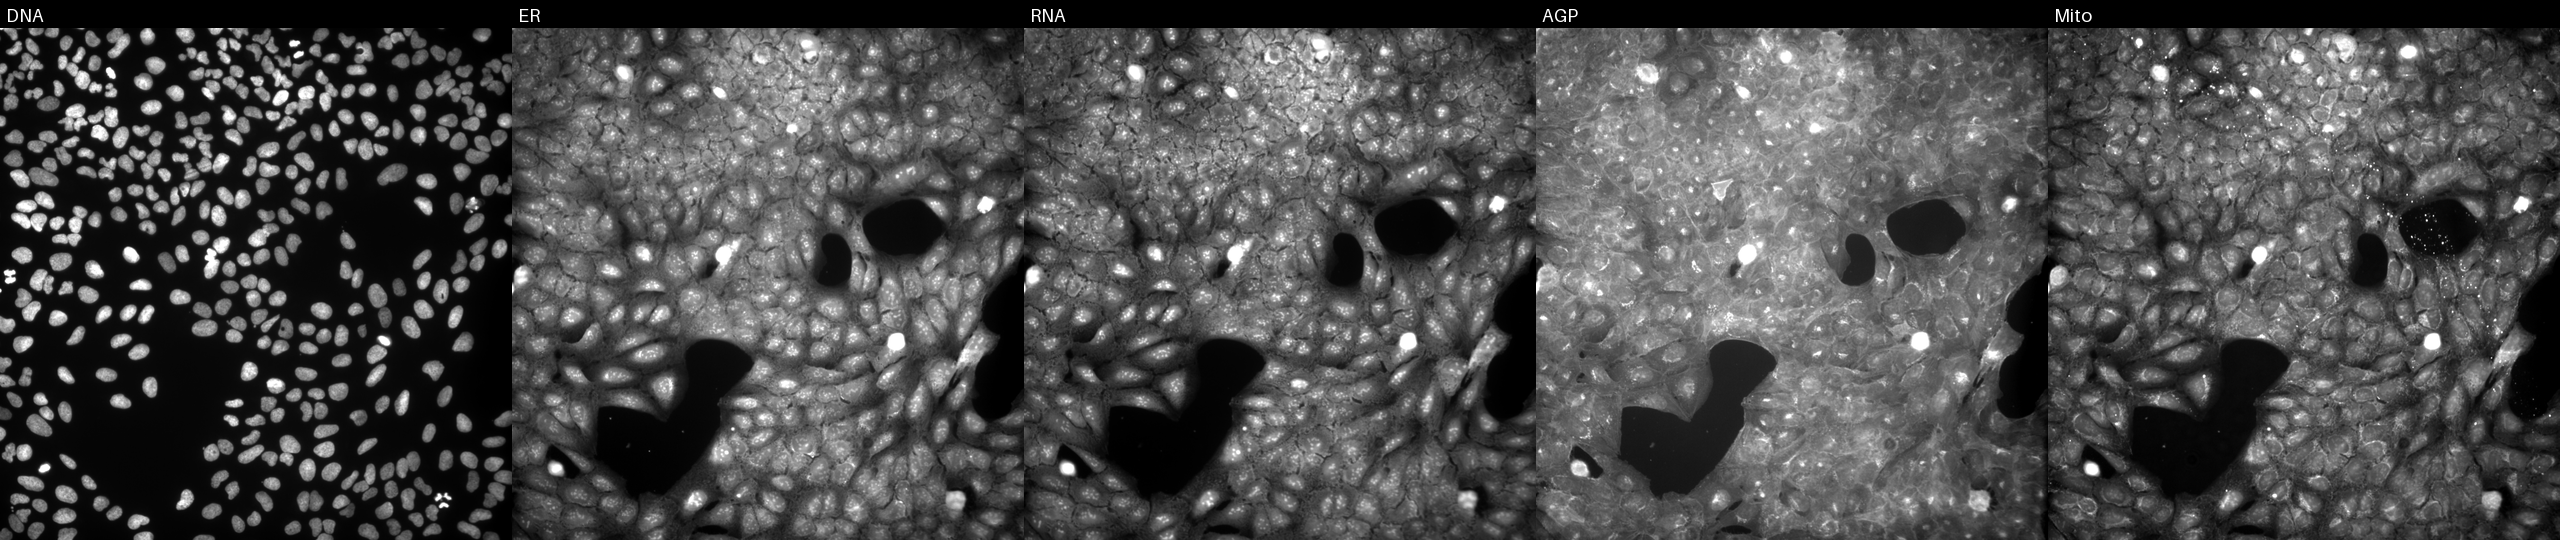
U2OS cells, Cell Painting assay, perturbed with a small-molecule compound (InChIKey XRZYGGNAQAJSHE-UHFFFAOYSA-N). Channels (left→right): DNA (nuclei); ER (endoplasmic reticulum); RNA (nucleoli and cytoplasmic RNA); AGP (actin cytoskeleton, Golgi, and plasma membrane); Mito (mitochondria). Each panel is percentile-stretched 16-bit fluorescence.